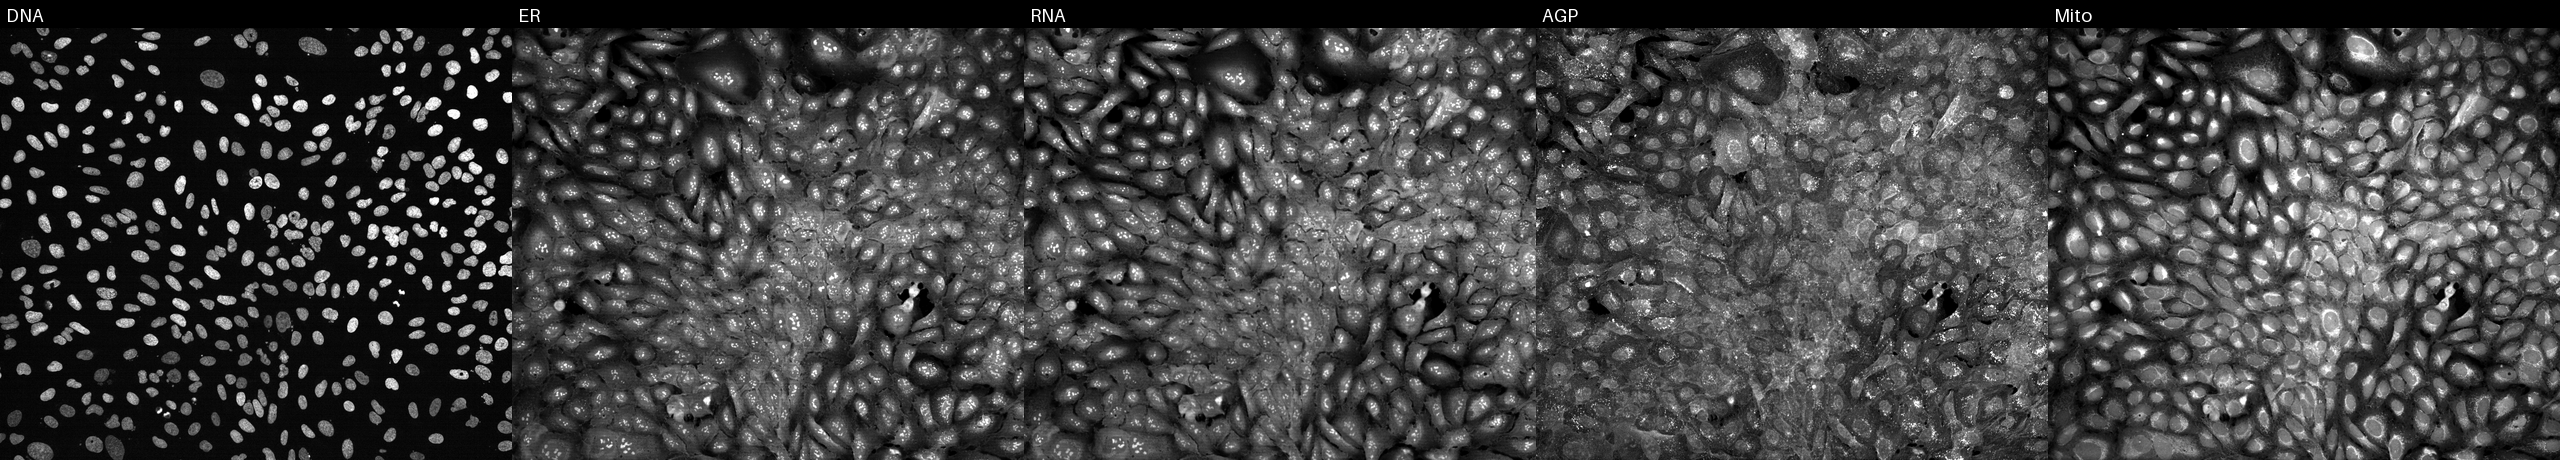
This image strip shows the five Cell Painting channels for a single field of U2OS cells CRISPR-edited to disrupt IQGAP1 (JUMP id JCP2022_803454). Channels (left→right): DNA (nuclei); ER (endoplasmic reticulum); RNA (nucleoli and cytoplasmic RNA); AGP (actin cytoskeleton, Golgi, and plasma membrane); Mito (mitochondria).